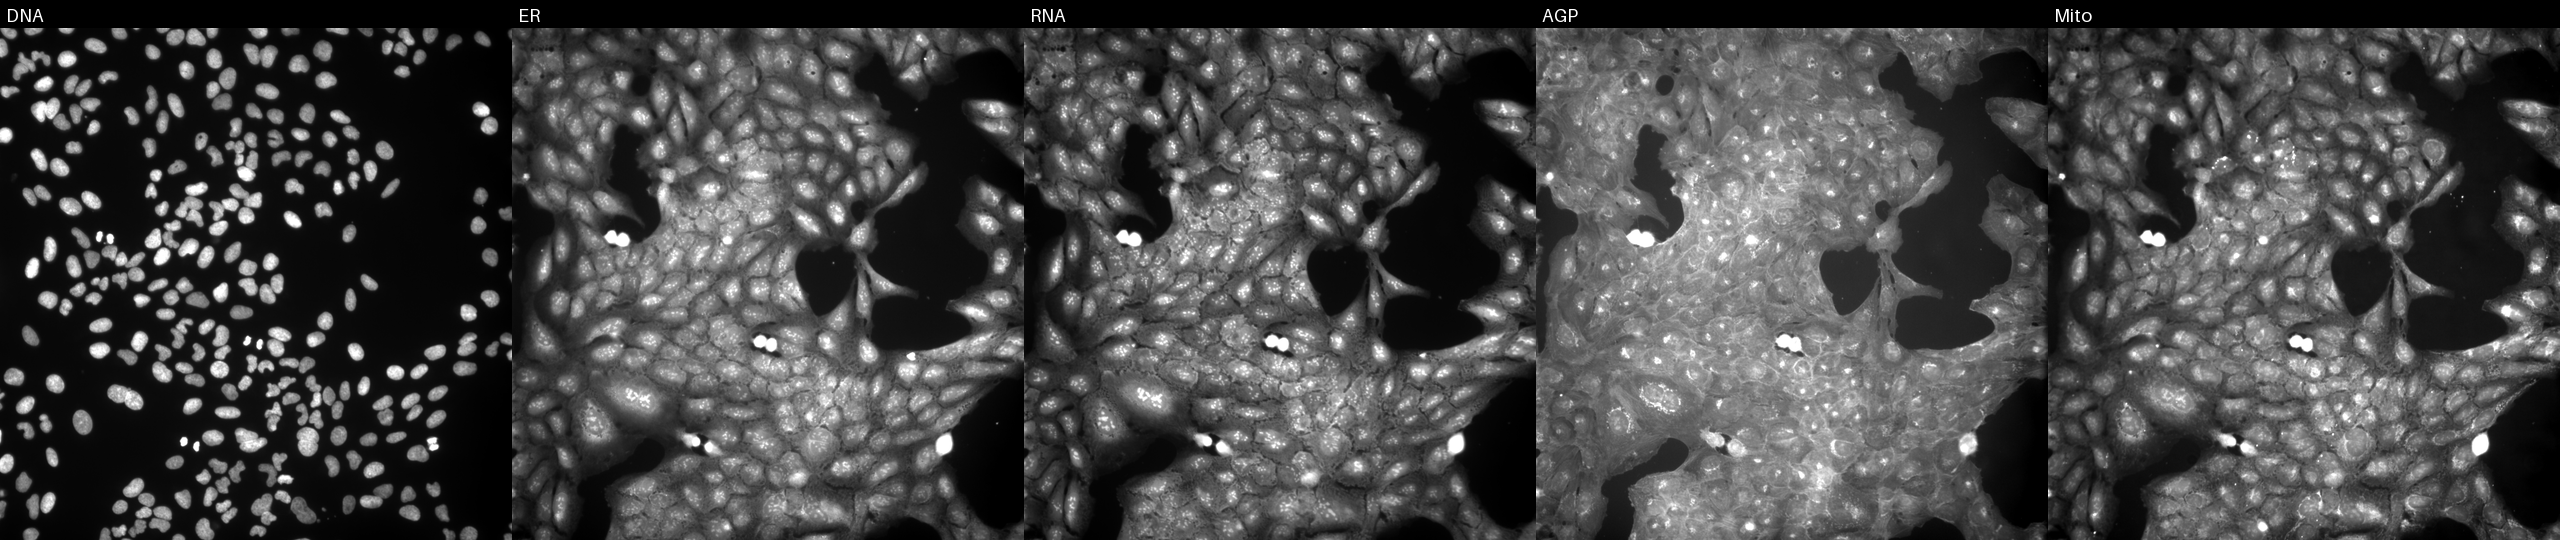
This image strip shows the five Cell Painting channels for a single field of U2OS cells exposed to a small-molecule compound (InChIKey GXHCYLBSTKBISE-UHFFFAOYSA-N). Channels (left→right): Hoechst 33342, concanavalin A, SYTO 14, phalloidin and WGA, MitoTracker.